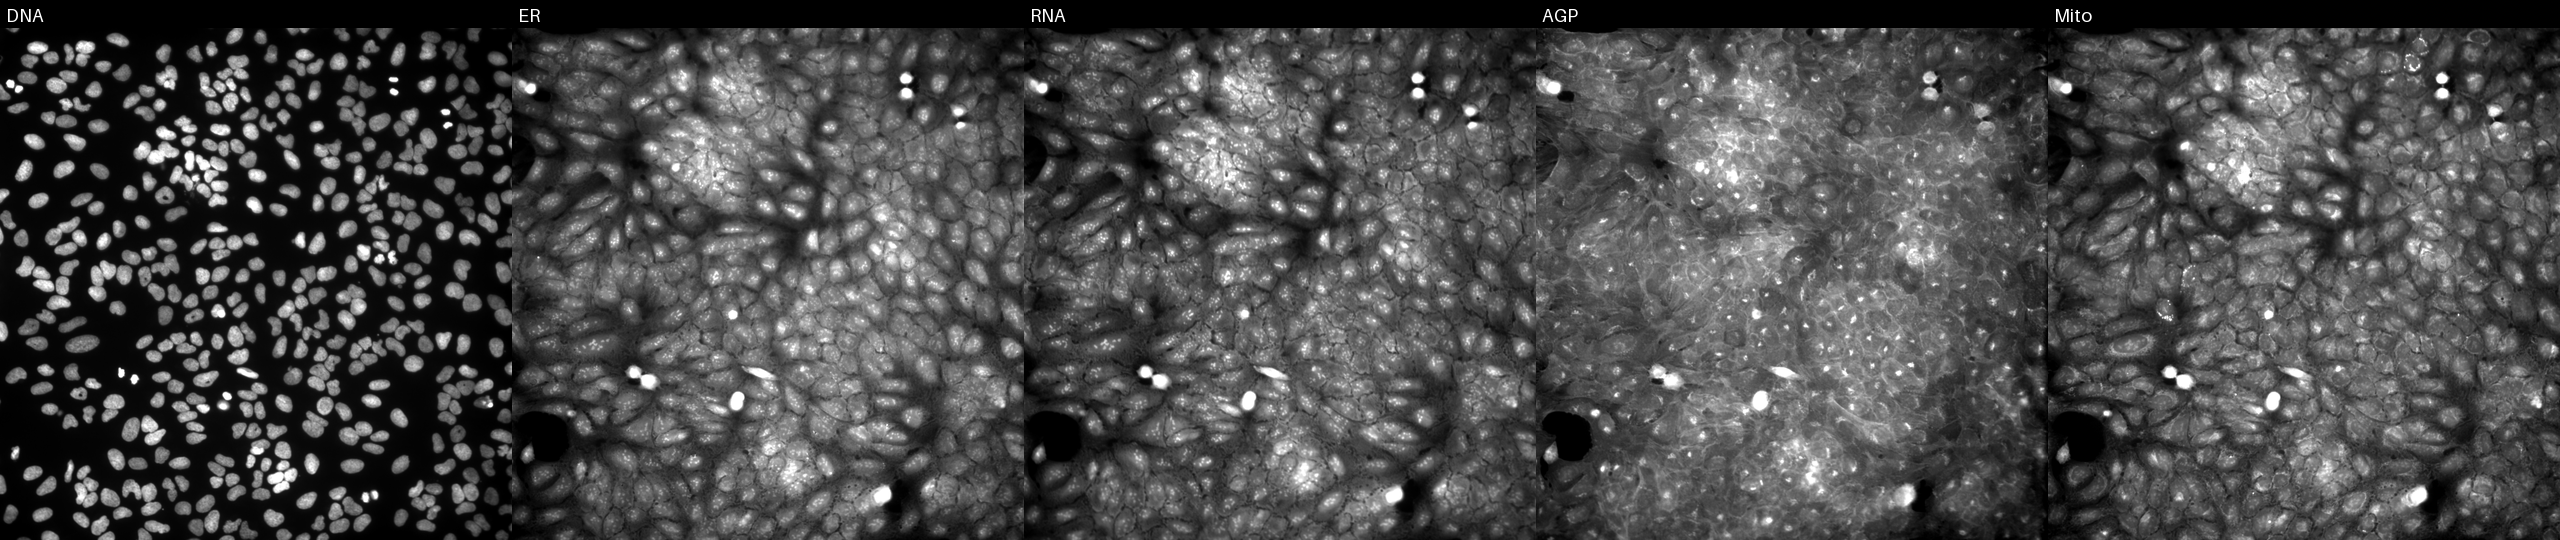
High-content fluorescence microscopy (Cell Painting). Cell line: U2OS. Perturbation: exposed to a small-molecule compound (InChIKey PYSLSHYZMGMNRC-UHFFFAOYSA-N). Panels show, left to right, DNA, ER, RNA, AGP, and Mito. Source 9, plate GR00003381, well Y21.